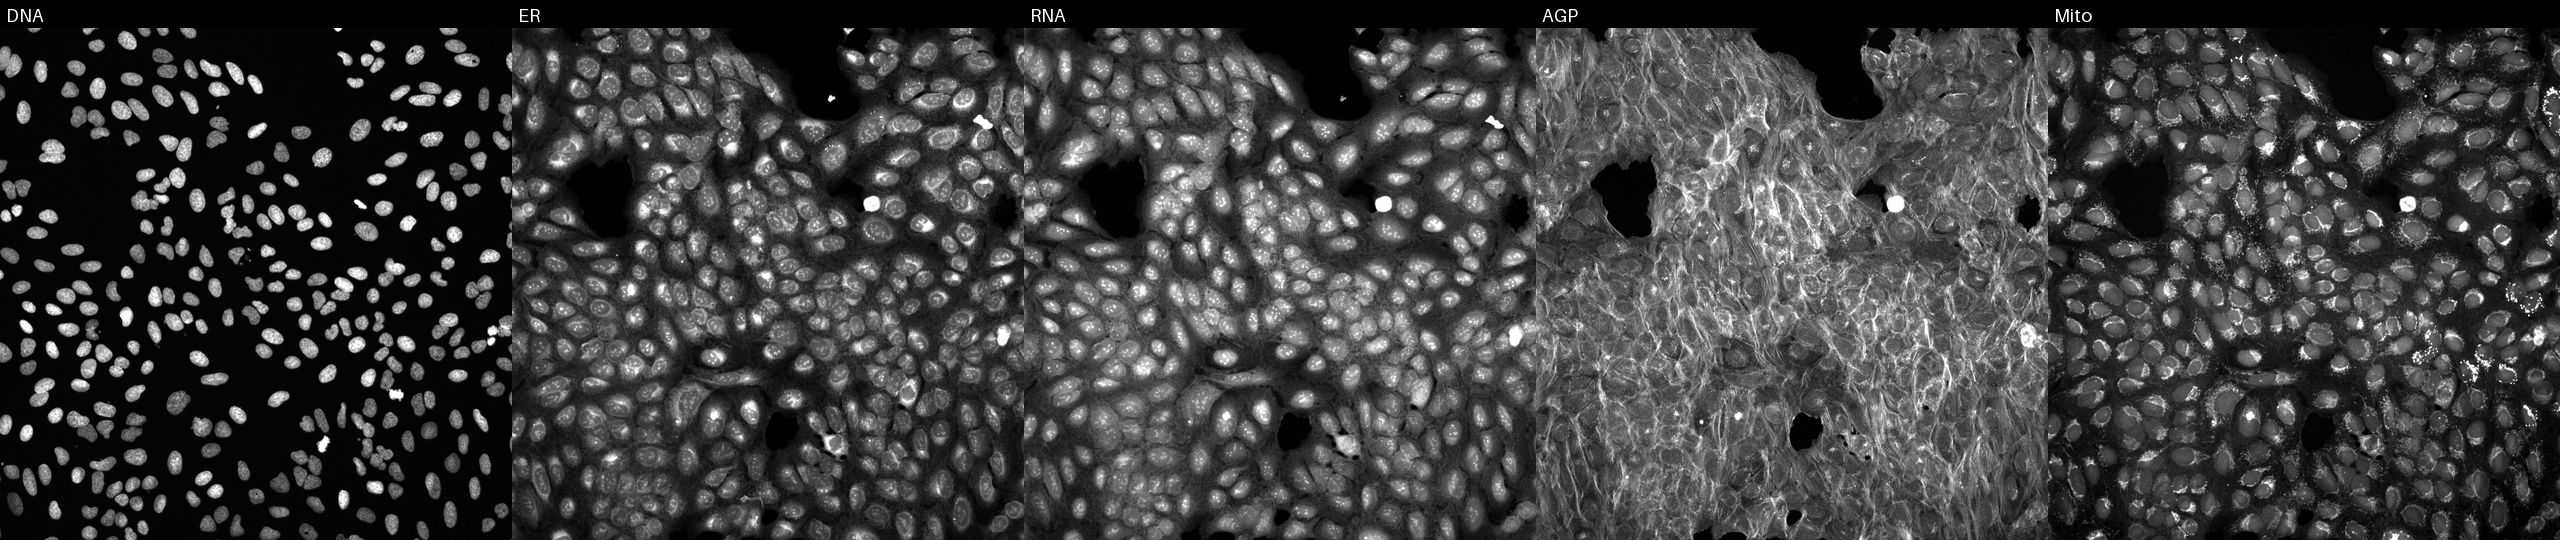
This image strip shows the five Cell Painting channels for a single field of U2OS cells perturbed with a small-molecule compound. The five panels, left to right, show DNA, ER, RNA, AGP, and Mito.